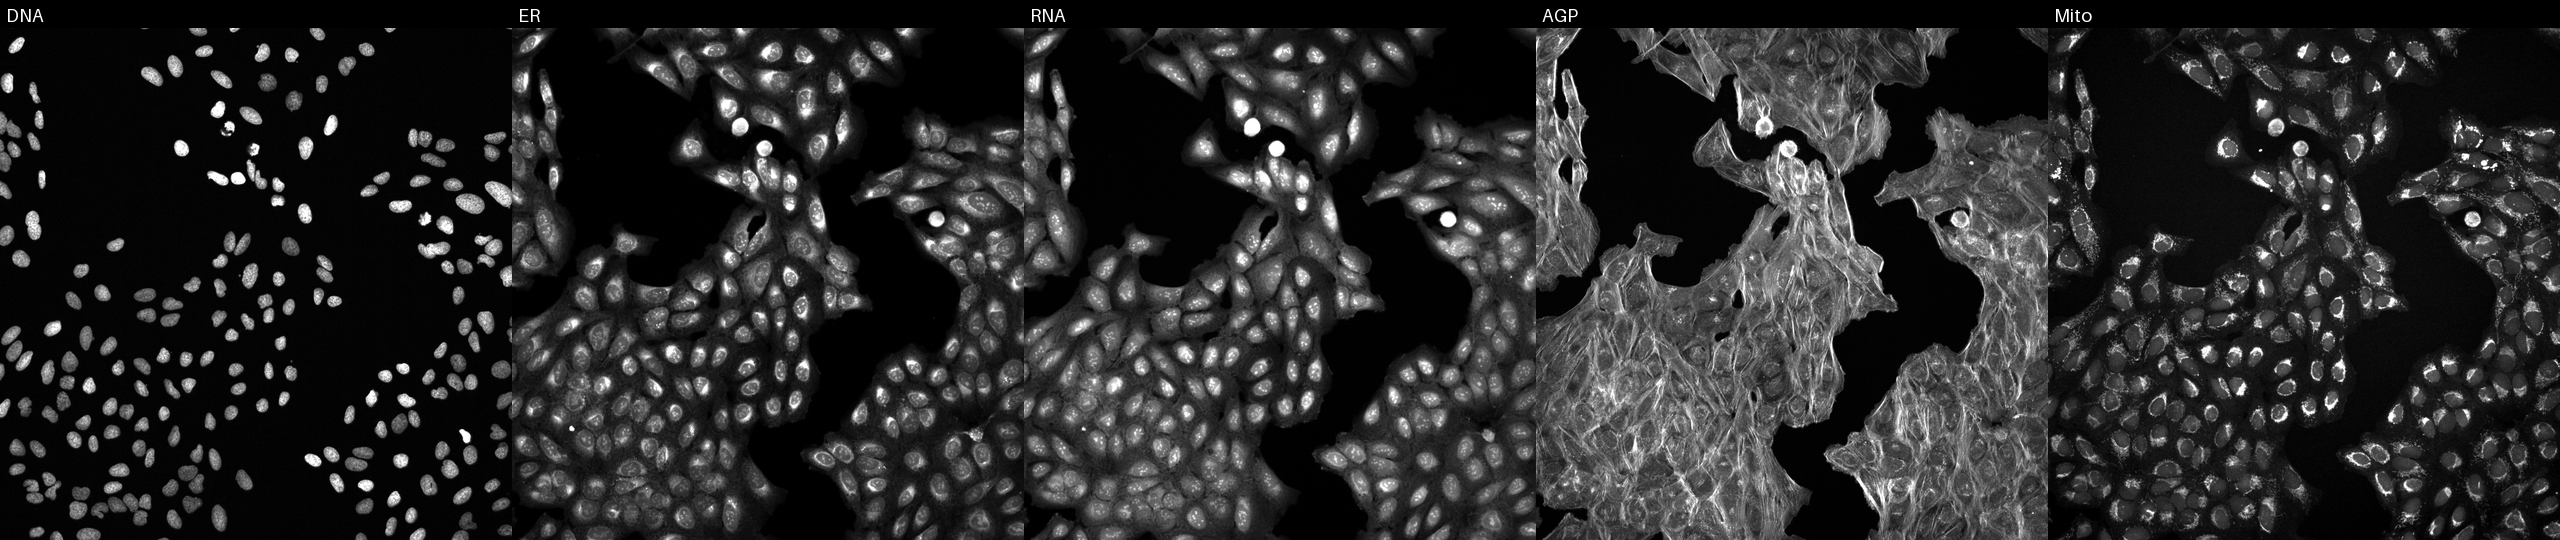
U2OS cells, Cell Painting assay, exposed to a small-molecule compound (InChIKey SQMWSBKSHWARHU-UHFFFAOYSA-N) (JUMP id JCP2022_084963). The five panels, left to right, show Hoechst 33342, concanavalin A, SYTO 14, phalloidin and WGA, MitoTracker. Each panel is percentile-stretched 16-bit fluorescence.